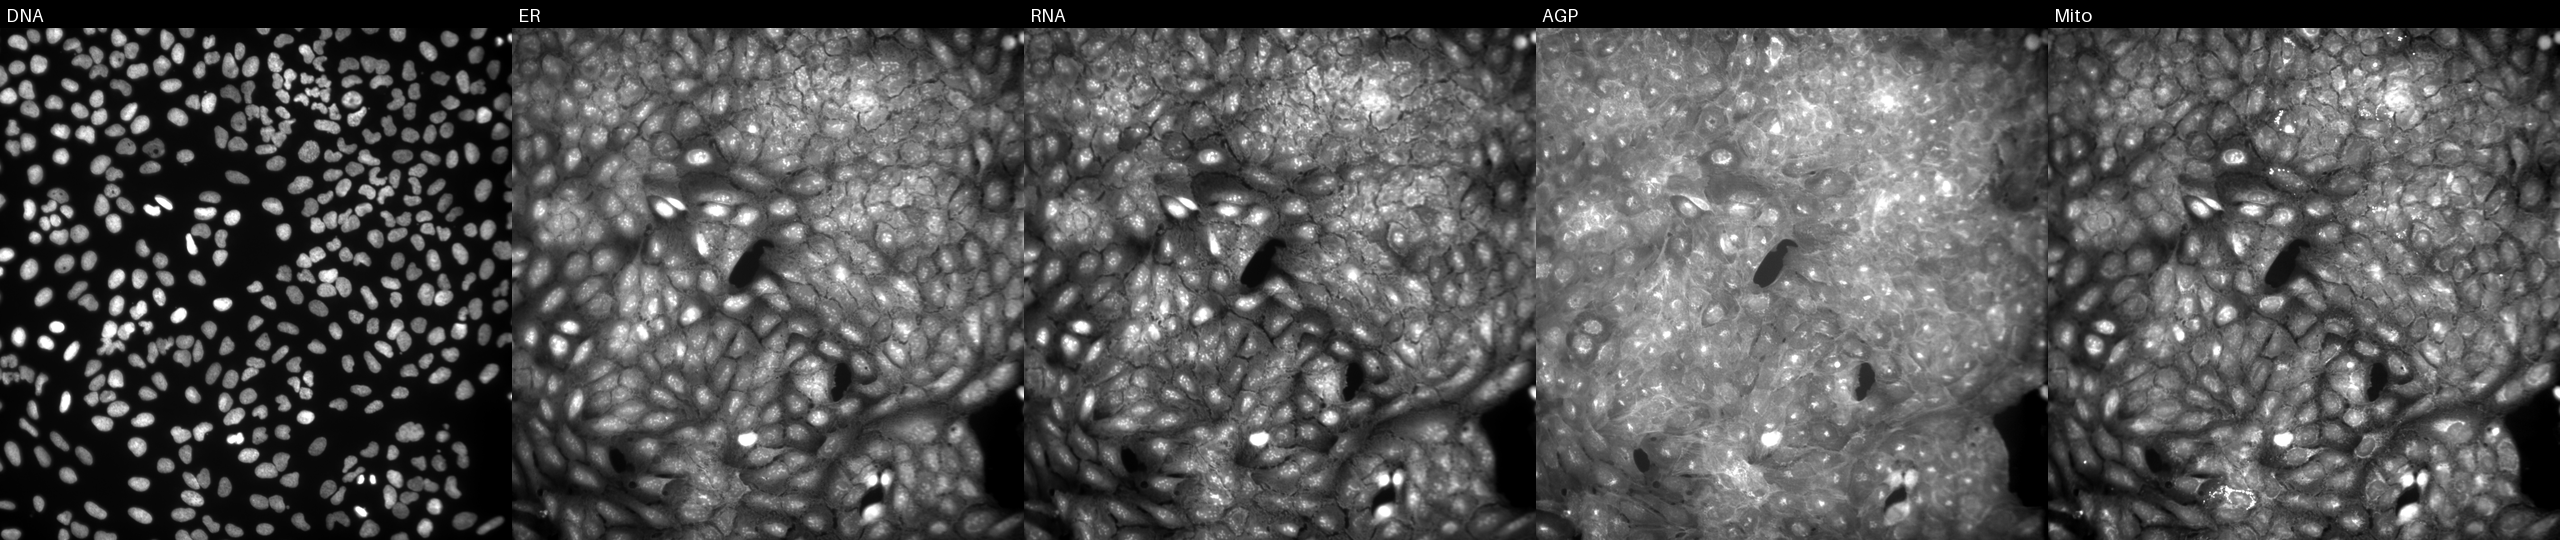
U2OS cells, Cell Painting assay, exposed to DMSO alone as a negative control. Channels (left→right): DNA (nuclei); ER (endoplasmic reticulum); RNA (nucleoli and cytoplasmic RNA); AGP (actin cytoskeleton, Golgi, and plasma membrane); Mito (mitochondria). Each panel is percentile-stretched 16-bit fluorescence.